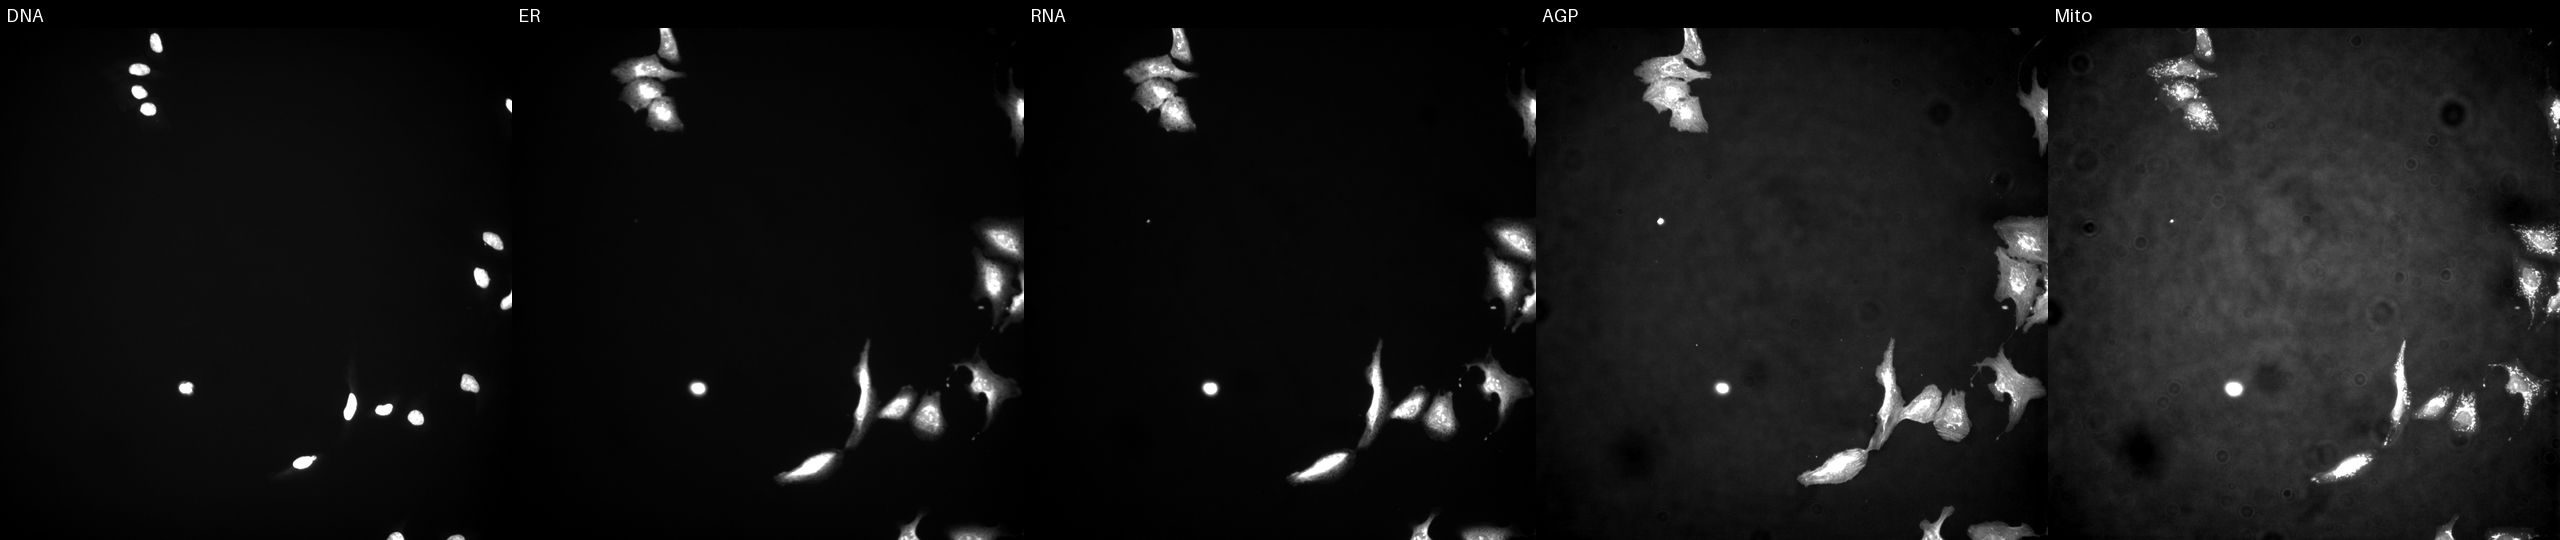
U2OS cells, Cell Painting assay, with TEX11 overexpressed (ORF) (JUMP id JCP2022_909753). The five panels, left to right, show DNA (nuclei); ER (endoplasmic reticulum); RNA (nucleoli and cytoplasmic RNA); AGP (actin cytoskeleton, Golgi, and plasma membrane); Mito (mitochondria). Each panel is percentile-stretched 16-bit fluorescence. Source 4, plate BR00124784, well I13.